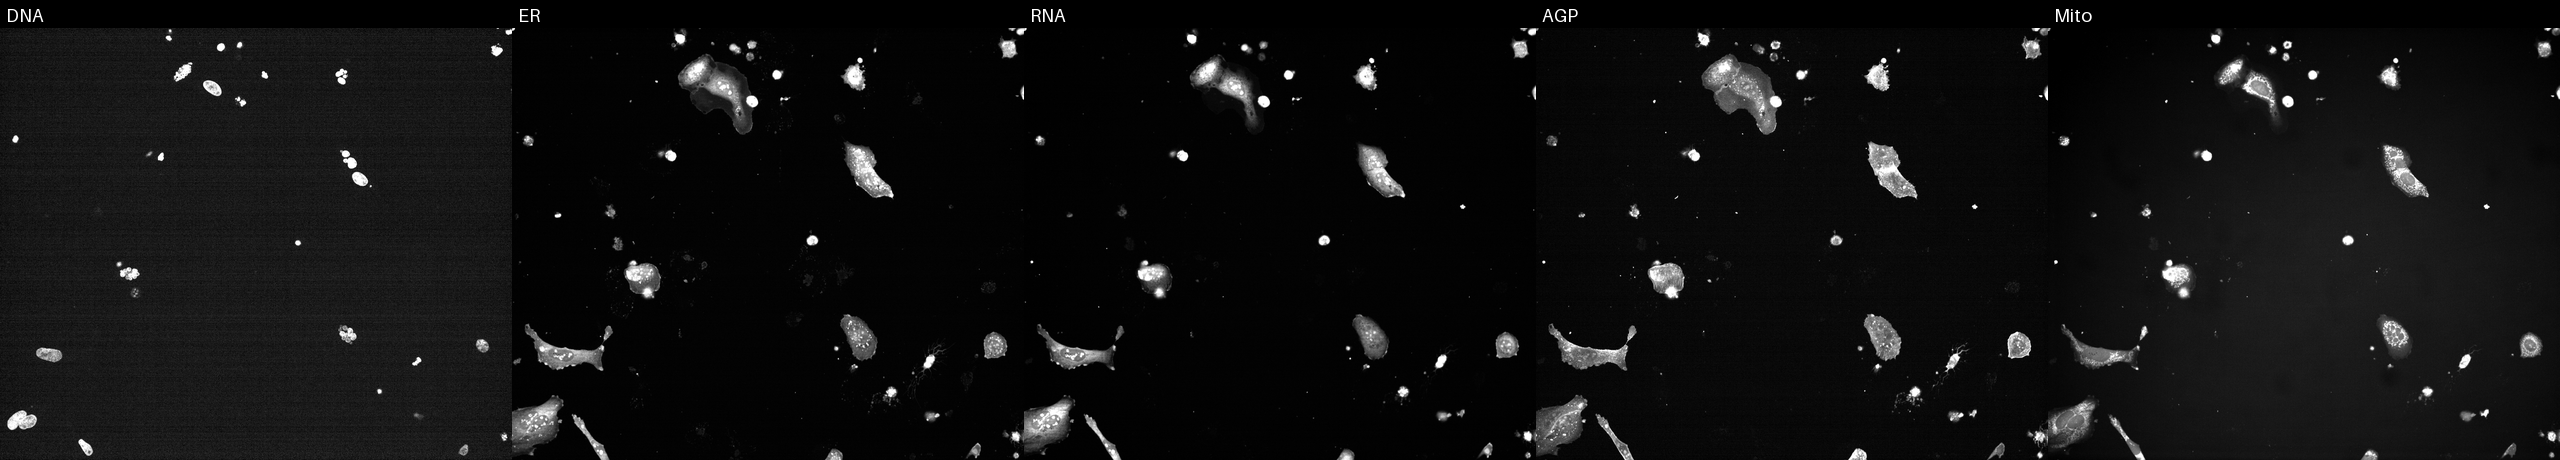
This image strip shows the five Cell Painting channels for a single field of U2OS cells treated with a small-molecule compound (InChIKey MTJHLONVHHPNSI-UHFFFAOYSA-N) (JUMP id JCP2022_056401). The five panels, left to right, show DNA (nuclei); ER (endoplasmic reticulum); RNA (nucleoli and cytoplasmic RNA); AGP (actin cytoskeleton, Golgi, and plasma membrane); Mito (mitochondria). Source 7, plate CP3-SC1-25, well M15.